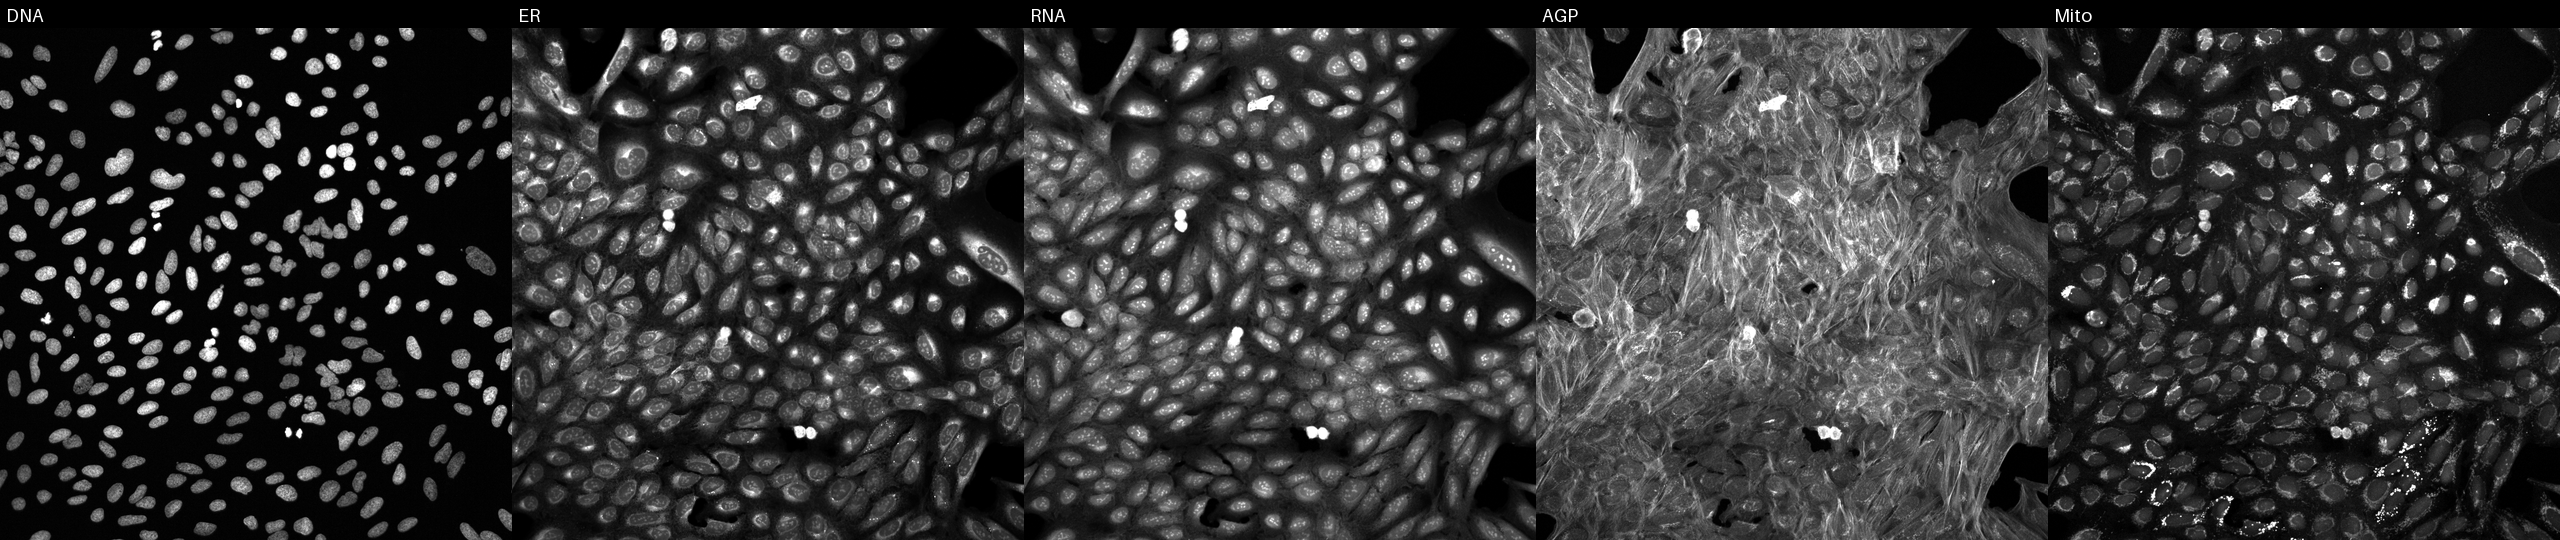
Five-channel Cell Painting image of U2OS cells treated with a small-molecule compound (InChIKey AAMVLFNKCTYKQK-UHFFFAOYSA-N) [SMILES: Cc1ccc(C)c(S(=O)(=O)NCc2nnc3c(C(F)(F)F)cc(Cl)cn23)c1] (JUMP id JCP2022_000107). The five panels, left to right, show DNA, ER, RNA, AGP, and Mito.